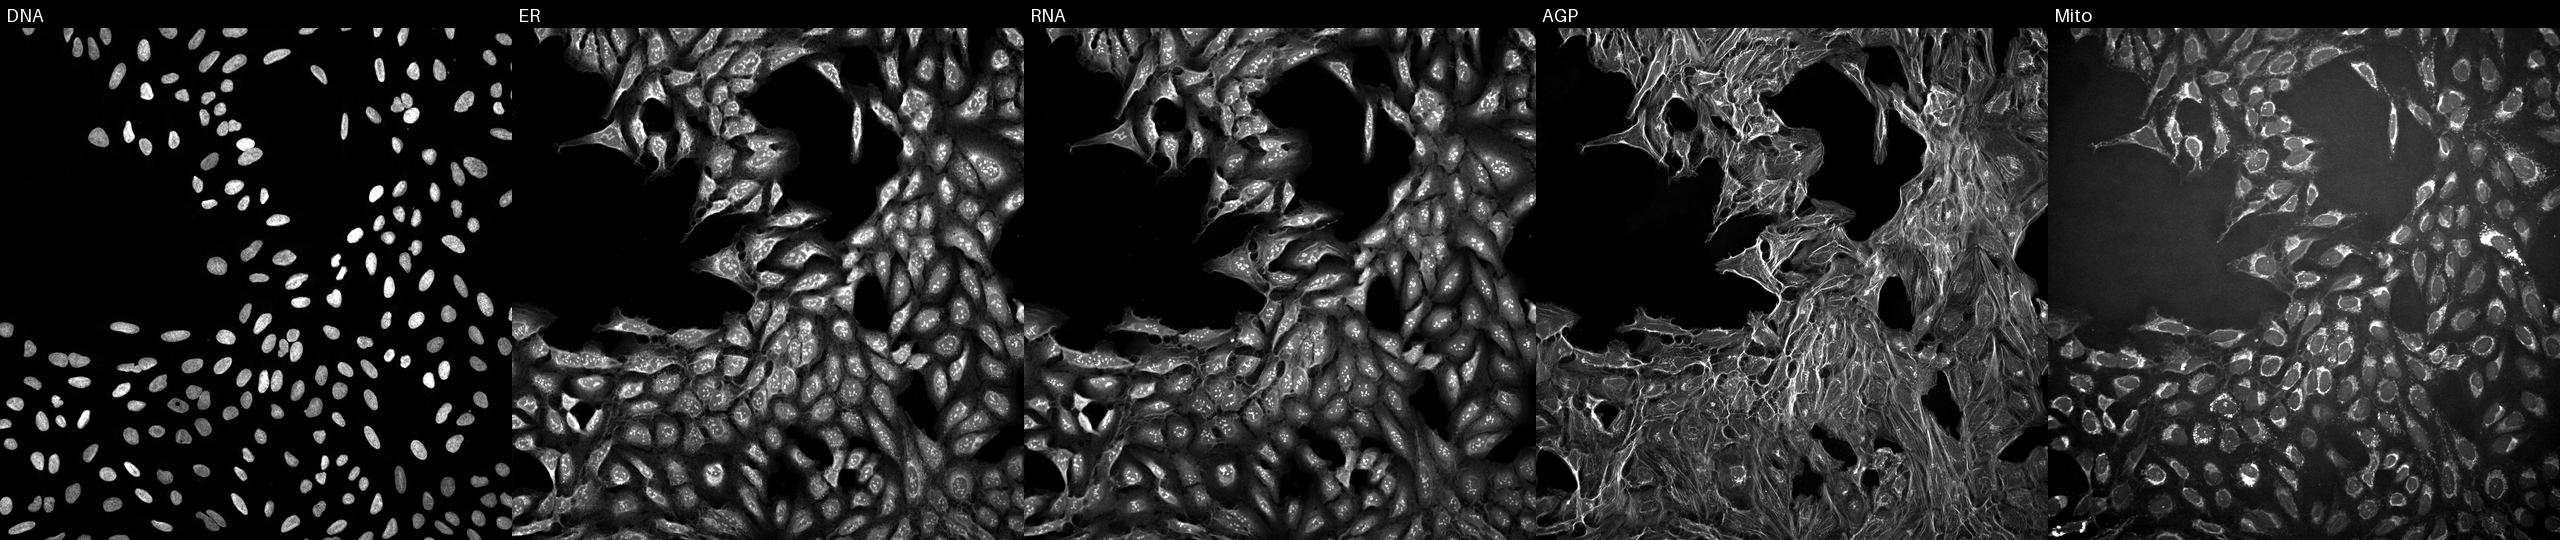
From left to right: Hoechst 33342, concanavalin A, SYTO 14, phalloidin and WGA, MitoTracker. U2OS osteosarcoma cells perturbed with a small-molecule compound. Cell Painting assay, JUMP-CP dataset.